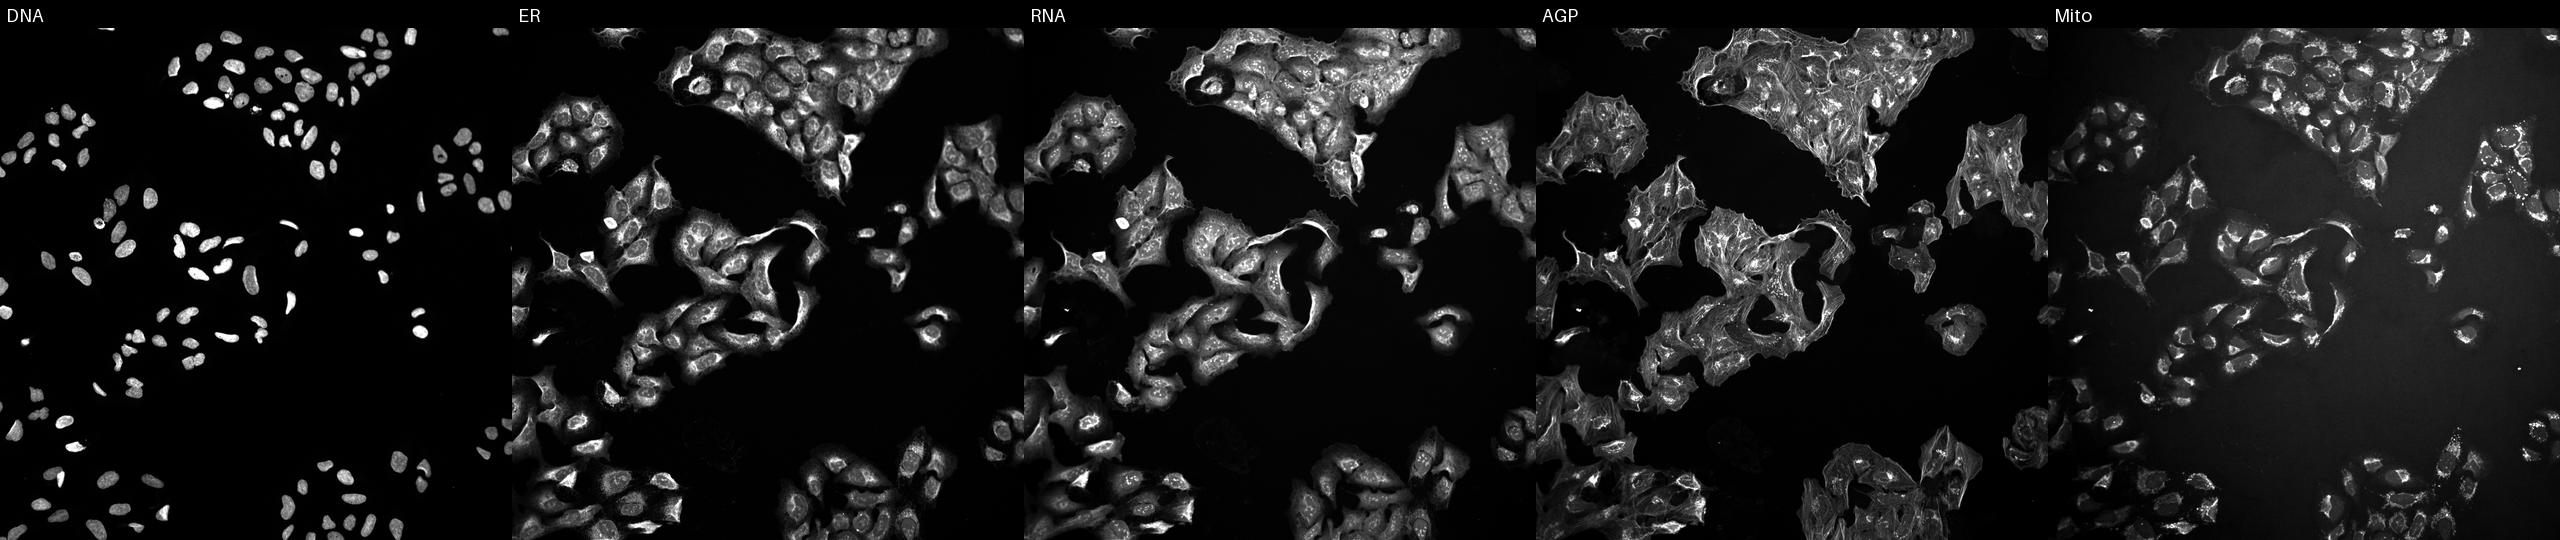
U2OS cells, Cell Painting assay, exposed to the positive-control compound NVS-PAK1-1. Panels show, left to right, Hoechst 33342, concanavalin A, SYTO 14, phalloidin and WGA, MitoTracker. Each panel is percentile-stretched 16-bit fluorescence.